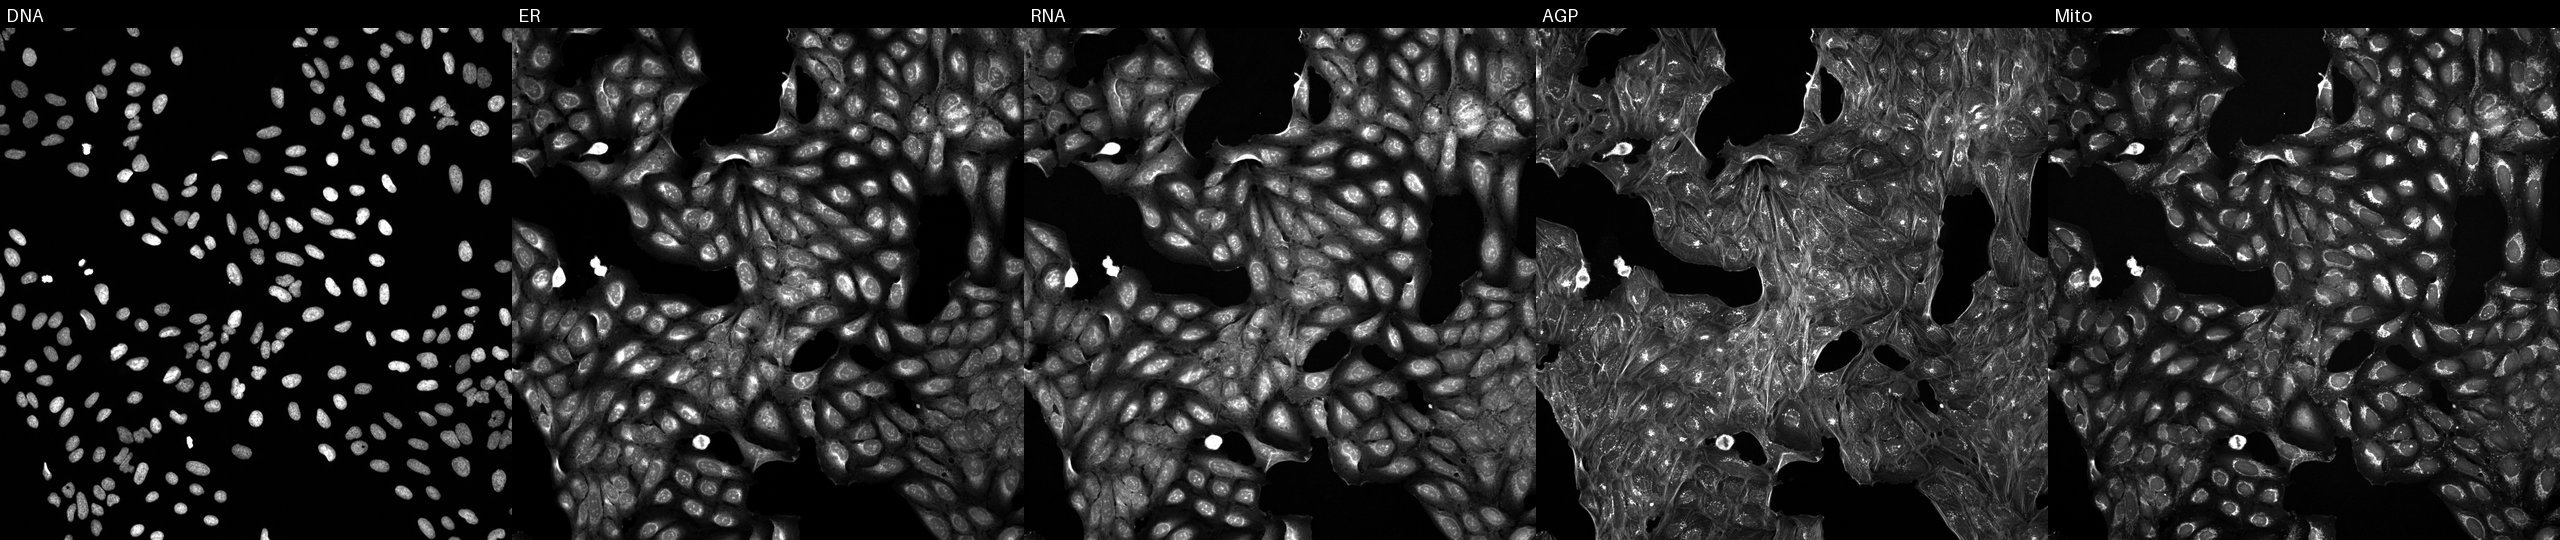
Five-channel Cell Painting image of U2OS cells exposed to a small-molecule compound (InChIKey HCRKCZRJWPKOAR-UHFFFAOYSA-N). From left to right: Hoechst 33342, concanavalin A, SYTO 14, phalloidin and WGA, MitoTracker. Source 5, plate ACPJUM012, well B19.